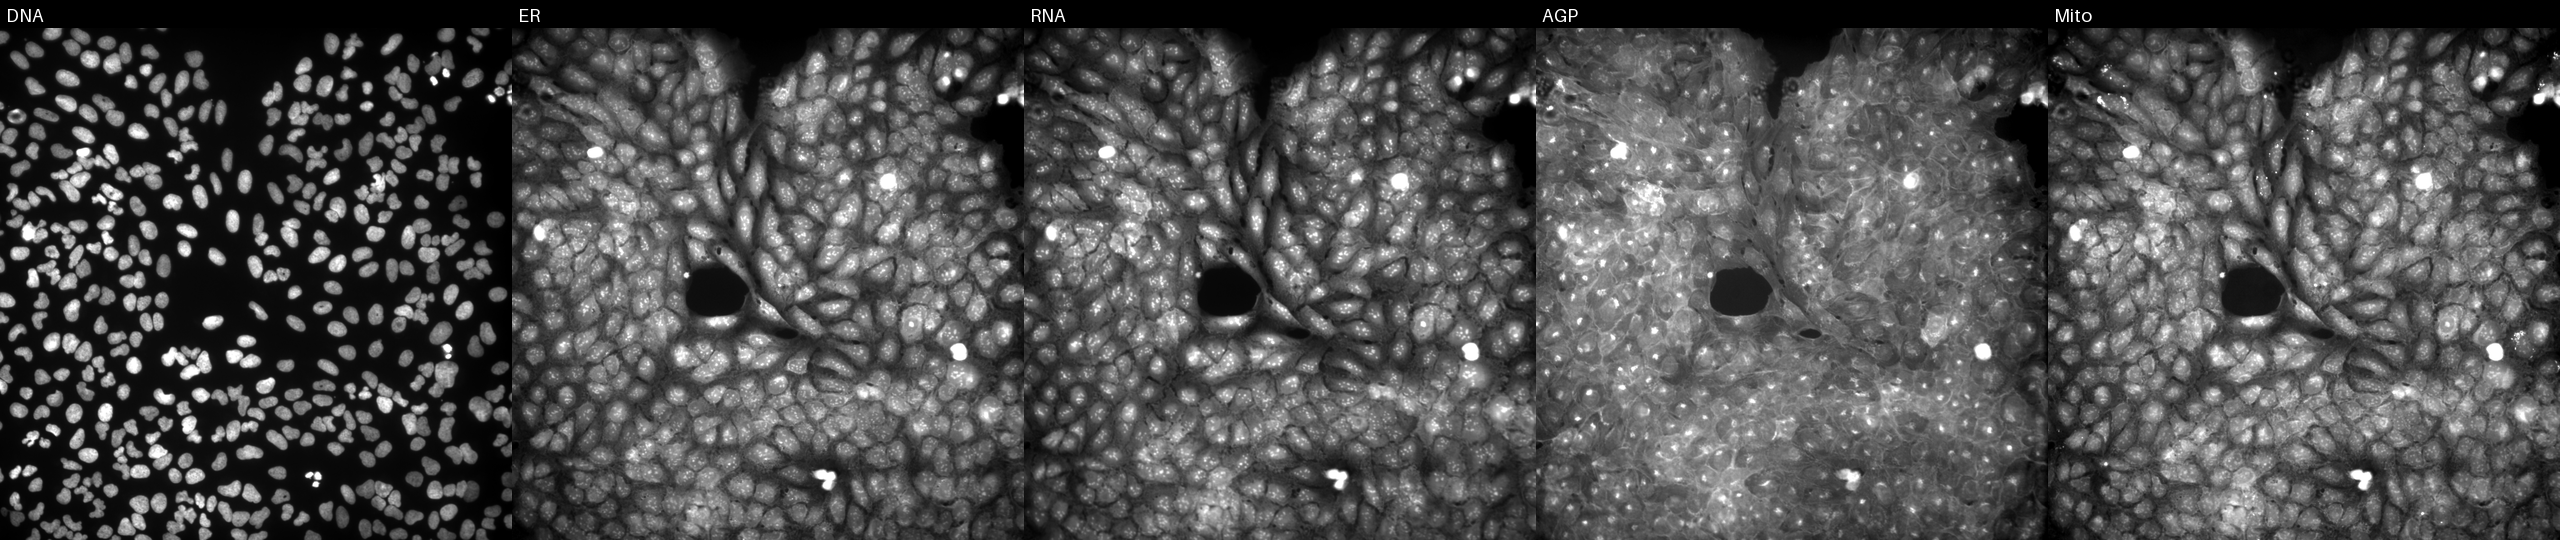
Channels (left→right): Hoechst 33342, concanavalin A, SYTO 14, phalloidin and WGA, MitoTracker. U2OS osteosarcoma cells treated with DMSO vehicle only (negative control). Cell Painting assay, JUMP-CP dataset. Source 9, plate GR00003382, well AF26.